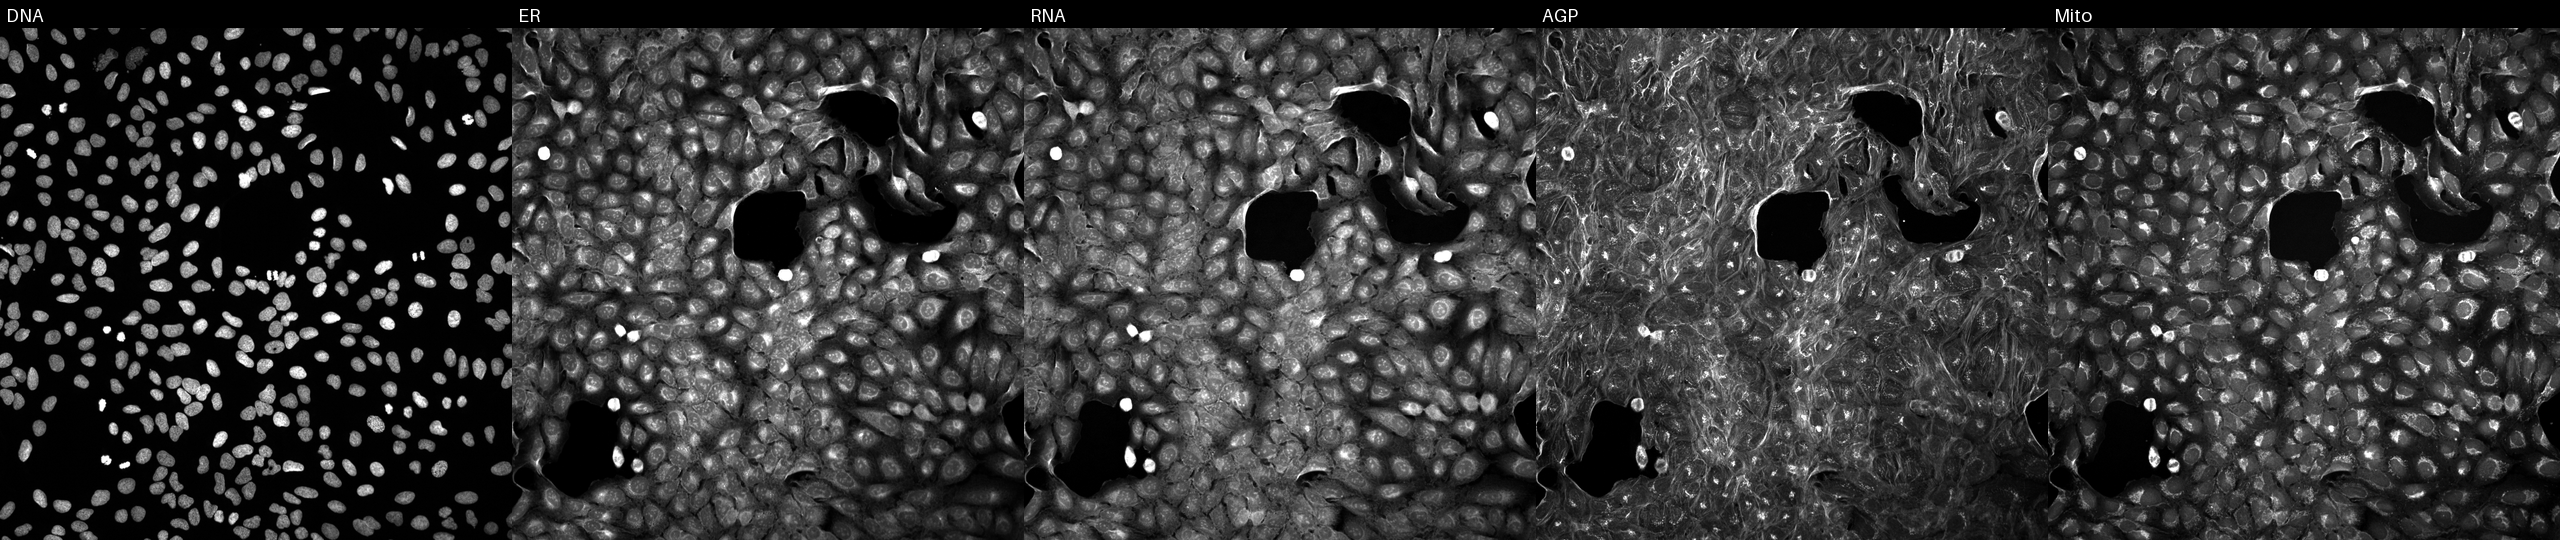
JUMP Cell Painting — TARGET2 plate. U2OS cells perturbed with a small-molecule compound (InChIKey PBBGSZCBWVPOOL-UHFFFAOYSA-N) (JUMP id JCP2022_067426). The five panels, left to right, show Hoechst 33342, concanavalin A, SYTO 14, phalloidin and WGA, MitoTracker. Source 5, plate ACPJUM051, well O22.